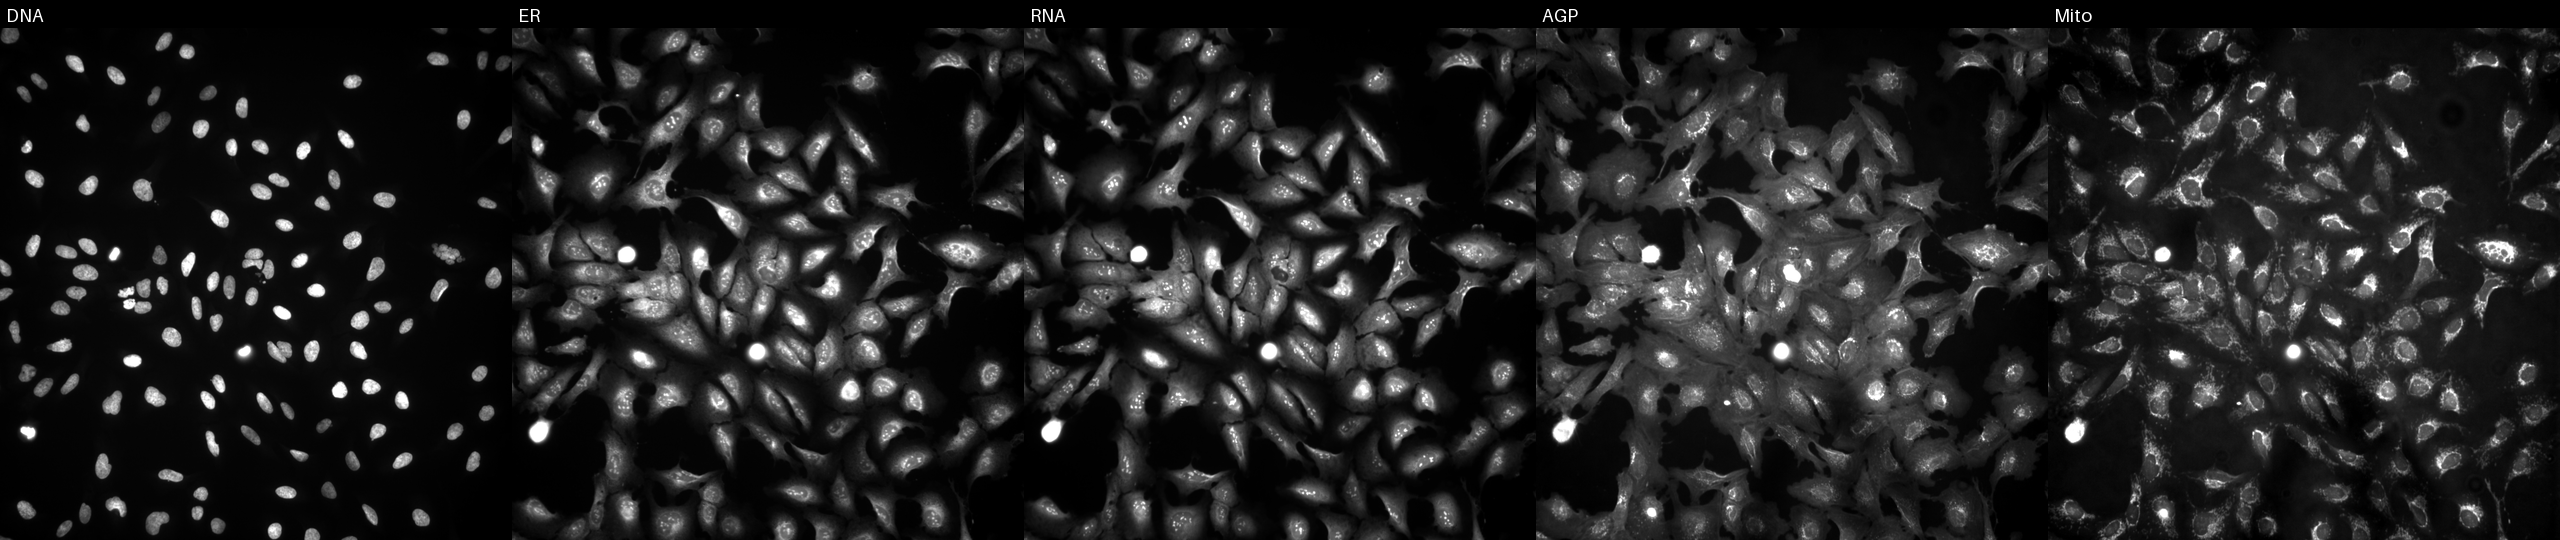
U2OS cells, Cell Painting assay, overexpressing RALBP1 via ORF transduction. The five panels, left to right, show DNA, ER, RNA, AGP, and Mito. Each panel is percentile-stretched 16-bit fluorescence.